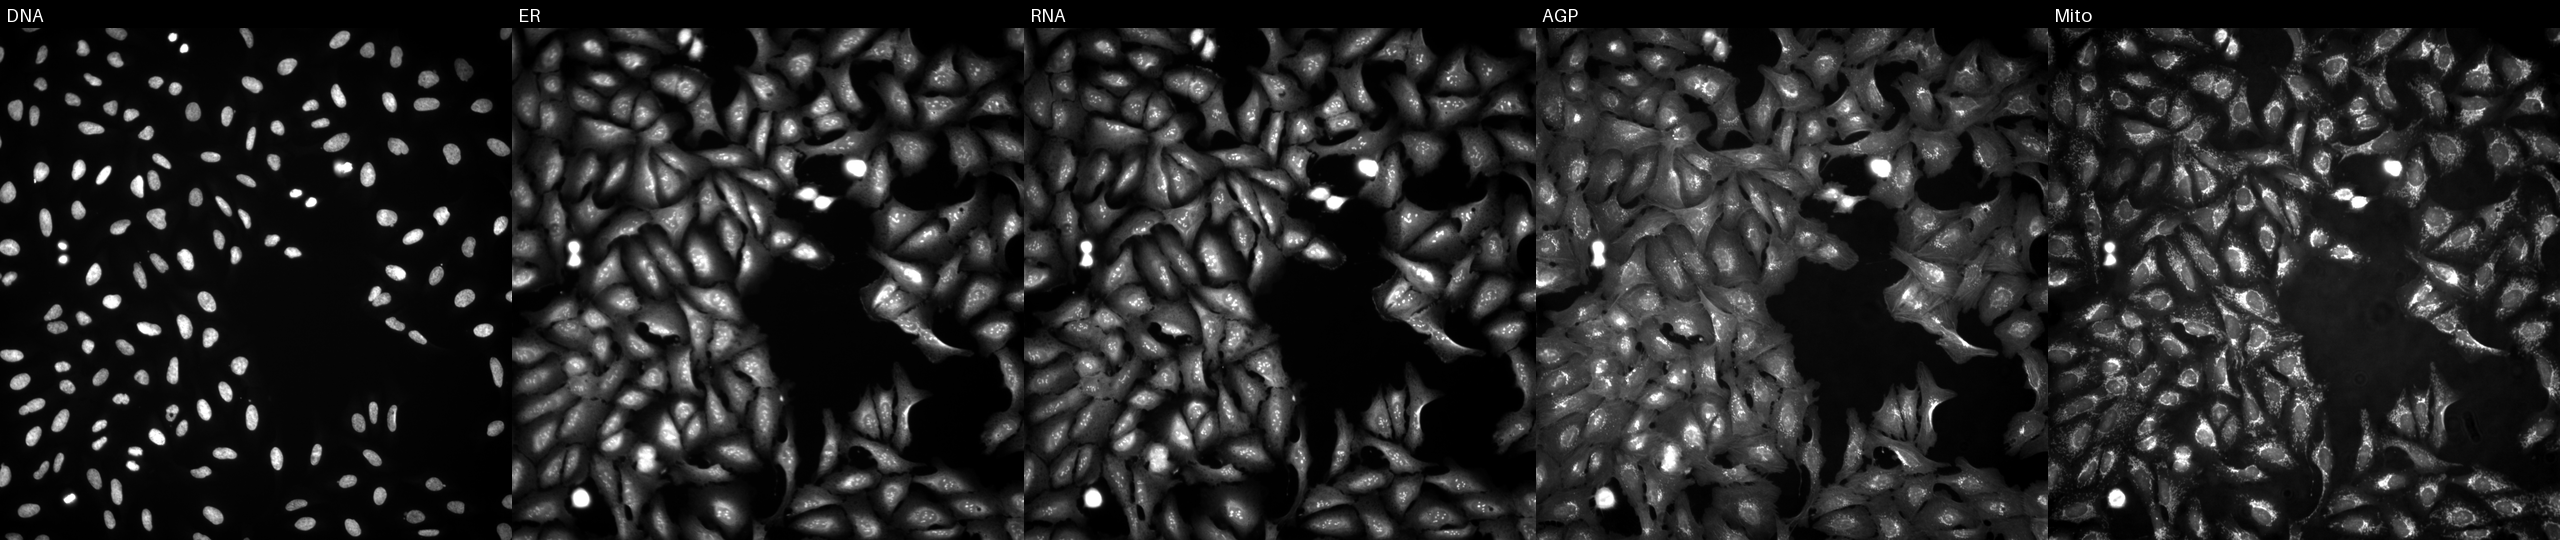
High-content fluorescence microscopy (Cell Painting). Cell line: U2OS. Perturbation: expressing HcRed (ORF negative control) (JUMP id JCP2022_915129). Channels (left→right): DNA (nuclei); ER (endoplasmic reticulum); RNA (nucleoli and cytoplasmic RNA); AGP (actin cytoskeleton, Golgi, and plasma membrane); Mito (mitochondria).